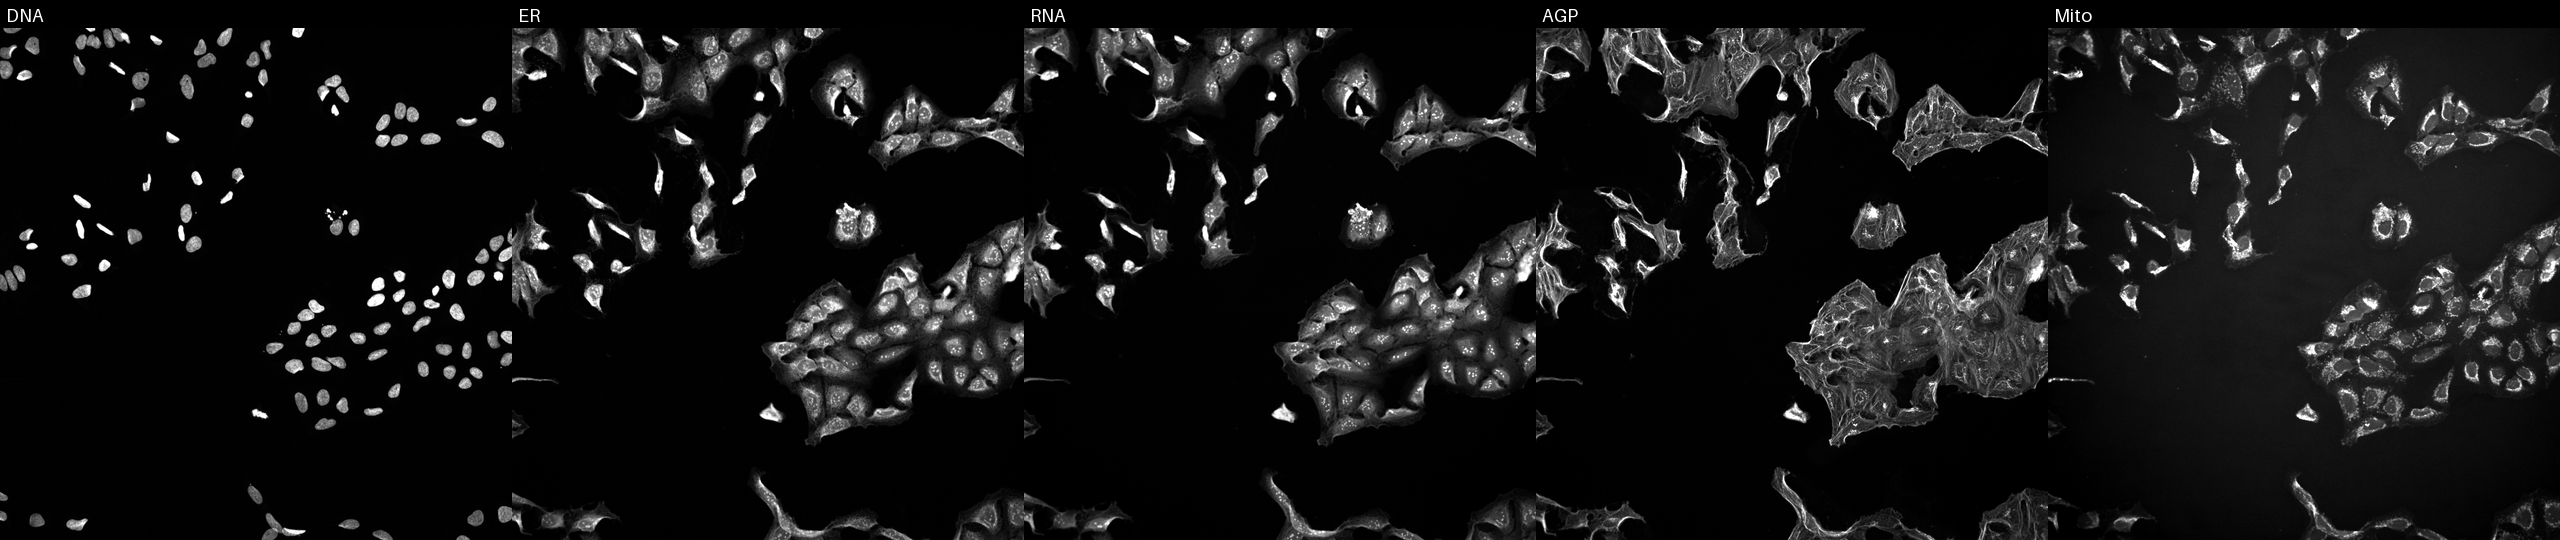
JUMP Cell Painting — TARGET2 plate. U2OS cells exposed to a small-molecule compound [SMILES: OC(CN1CCNCC1)Cn1c2ccc(Br)cc2c2cc(Br)ccc21]. Panels show, left to right, DNA (nuclei); ER (endoplasmic reticulum); RNA (nucleoli and cytoplasmic RNA); AGP (actin cytoskeleton, Golgi, and plasma membrane); Mito (mitochondria).